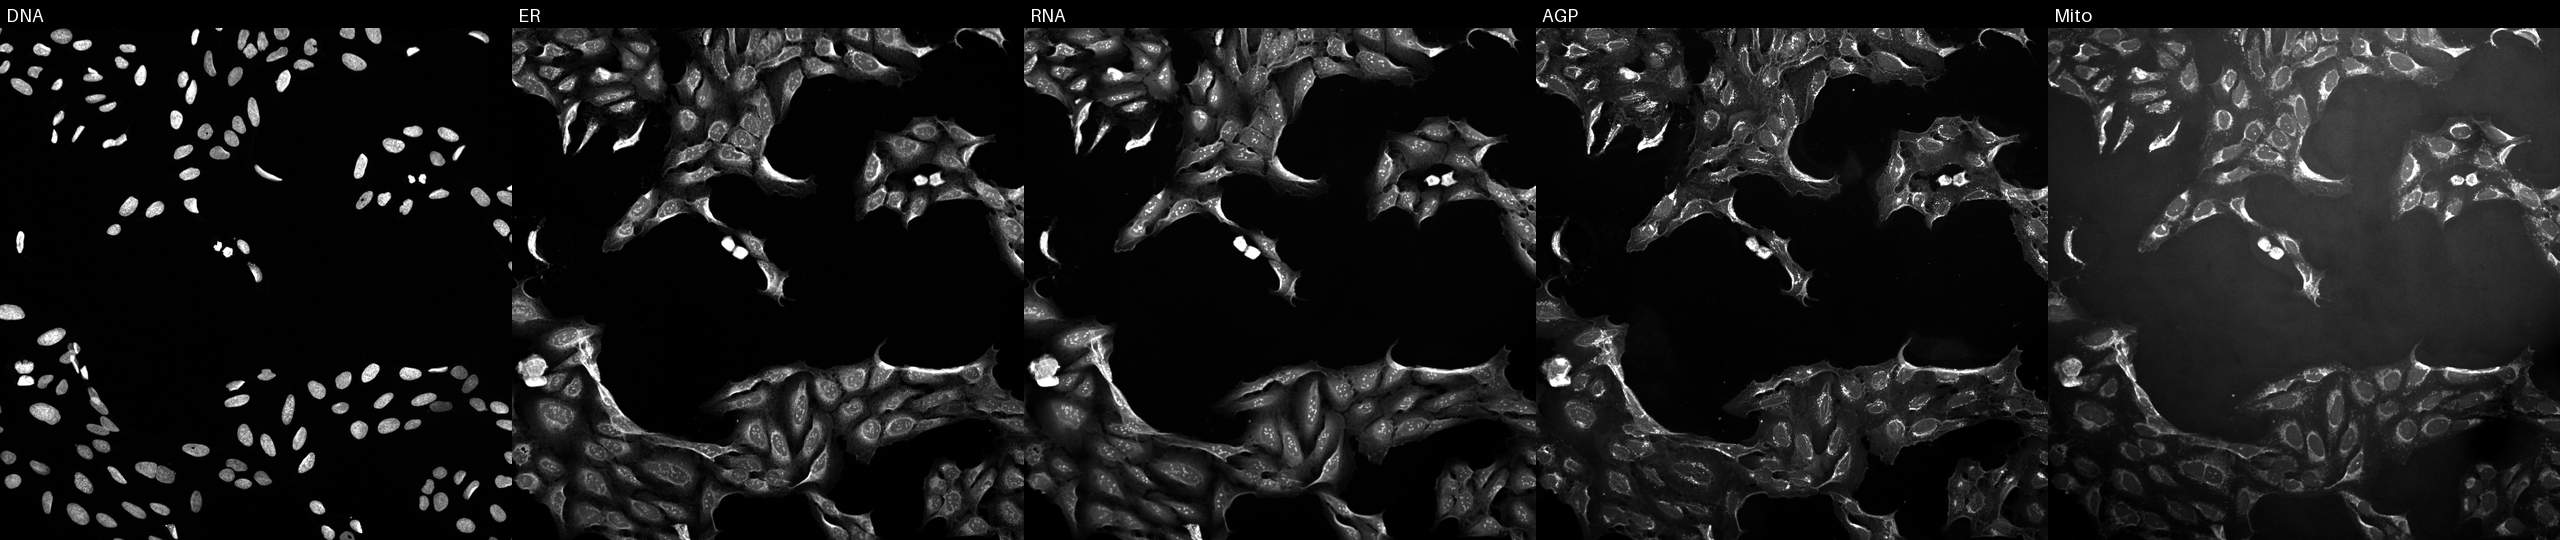
U2OS cells, Cell Painting assay, exposed to a small-molecule compound [SMILES: CNC(=O)c1cc(Oc2ccc(NC(=O)Nc3ccc(Cl)c(C(F)(F)F)c3)c(F)c2)ccn1] (JUMP id JCP2022_021751). The five panels, left to right, show DNA, ER, RNA, AGP, and Mito. Each panel is percentile-stretched 16-bit fluorescence. Source 10, plate Dest210803-153958, well M01.